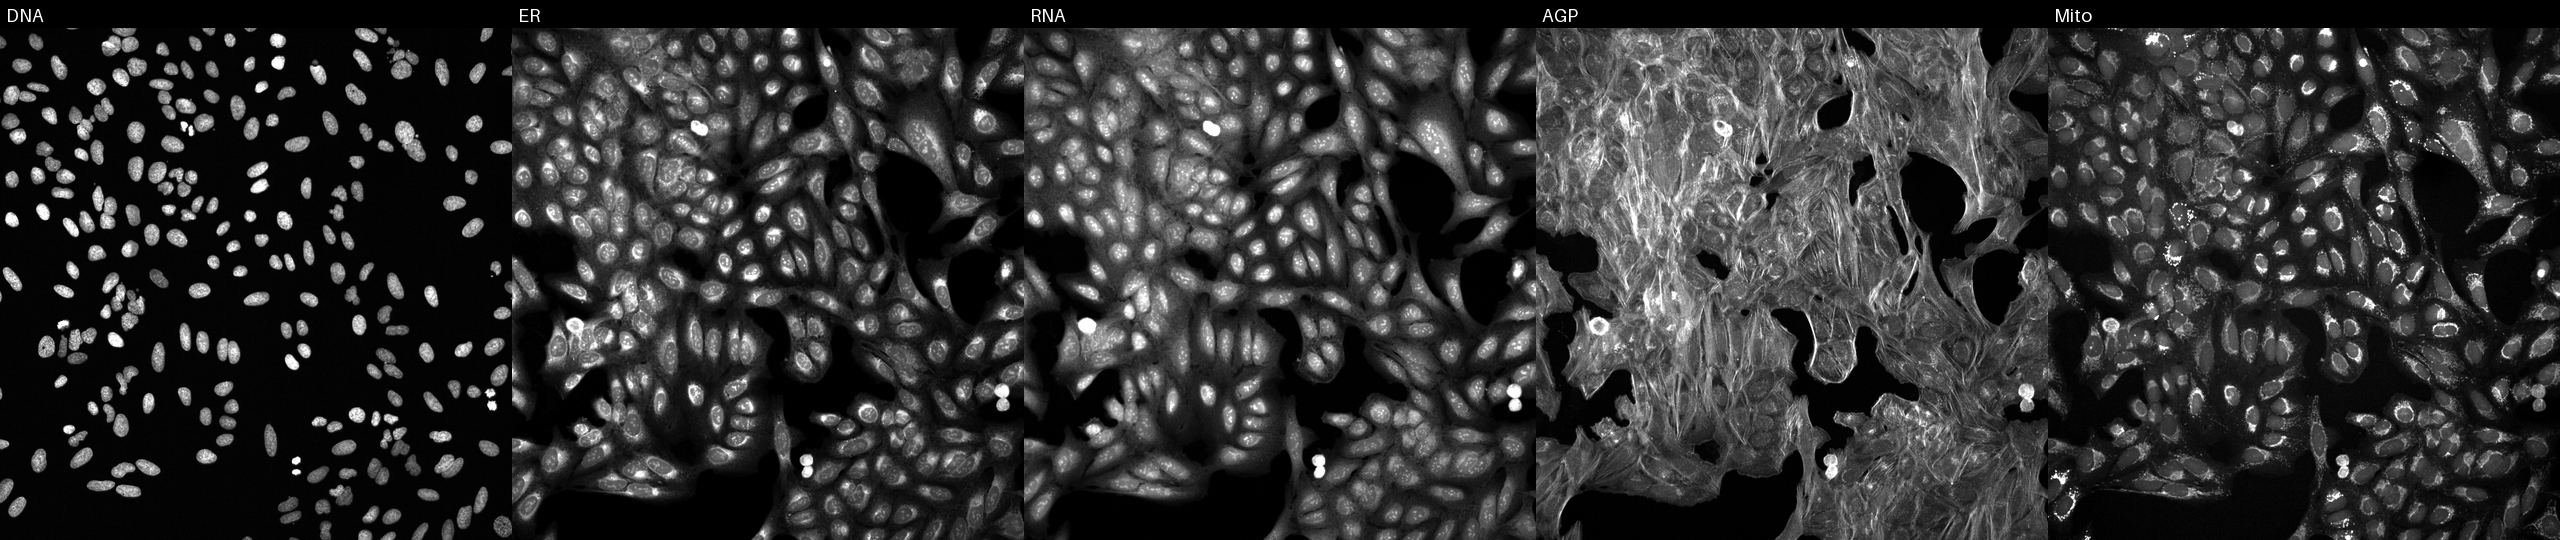
Five-channel Cell Painting image of U2OS cells perturbed with a small-molecule compound (InChIKey MJVAVZPDRWSRRC-UHFFFAOYSA-N) [SMILES: CC1=CC(=O)c2ccccc2C1=O]. Panels show, left to right, Hoechst 33342, concanavalin A, SYTO 14, phalloidin and WGA, MitoTracker. Source 6, plate 110000293093, well H05.